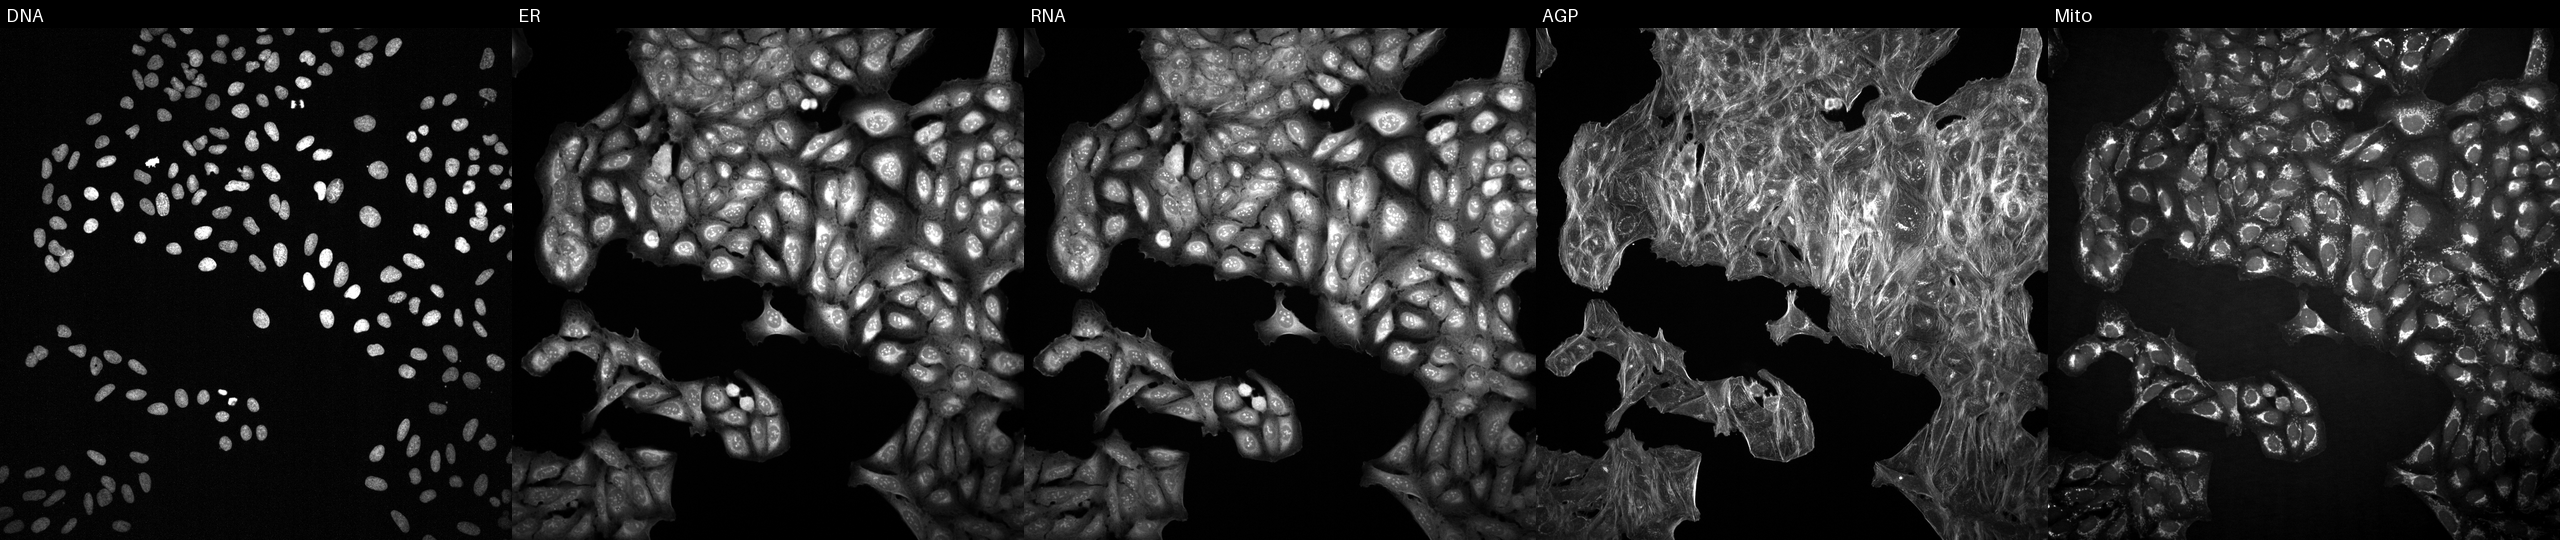
U2OS cells, Cell Painting assay, with an unidentified perturbation (not annotated in JUMP metadata). Panels show, left to right, DNA, ER, RNA, AGP, and Mito. Each panel is percentile-stretched 16-bit fluorescence.